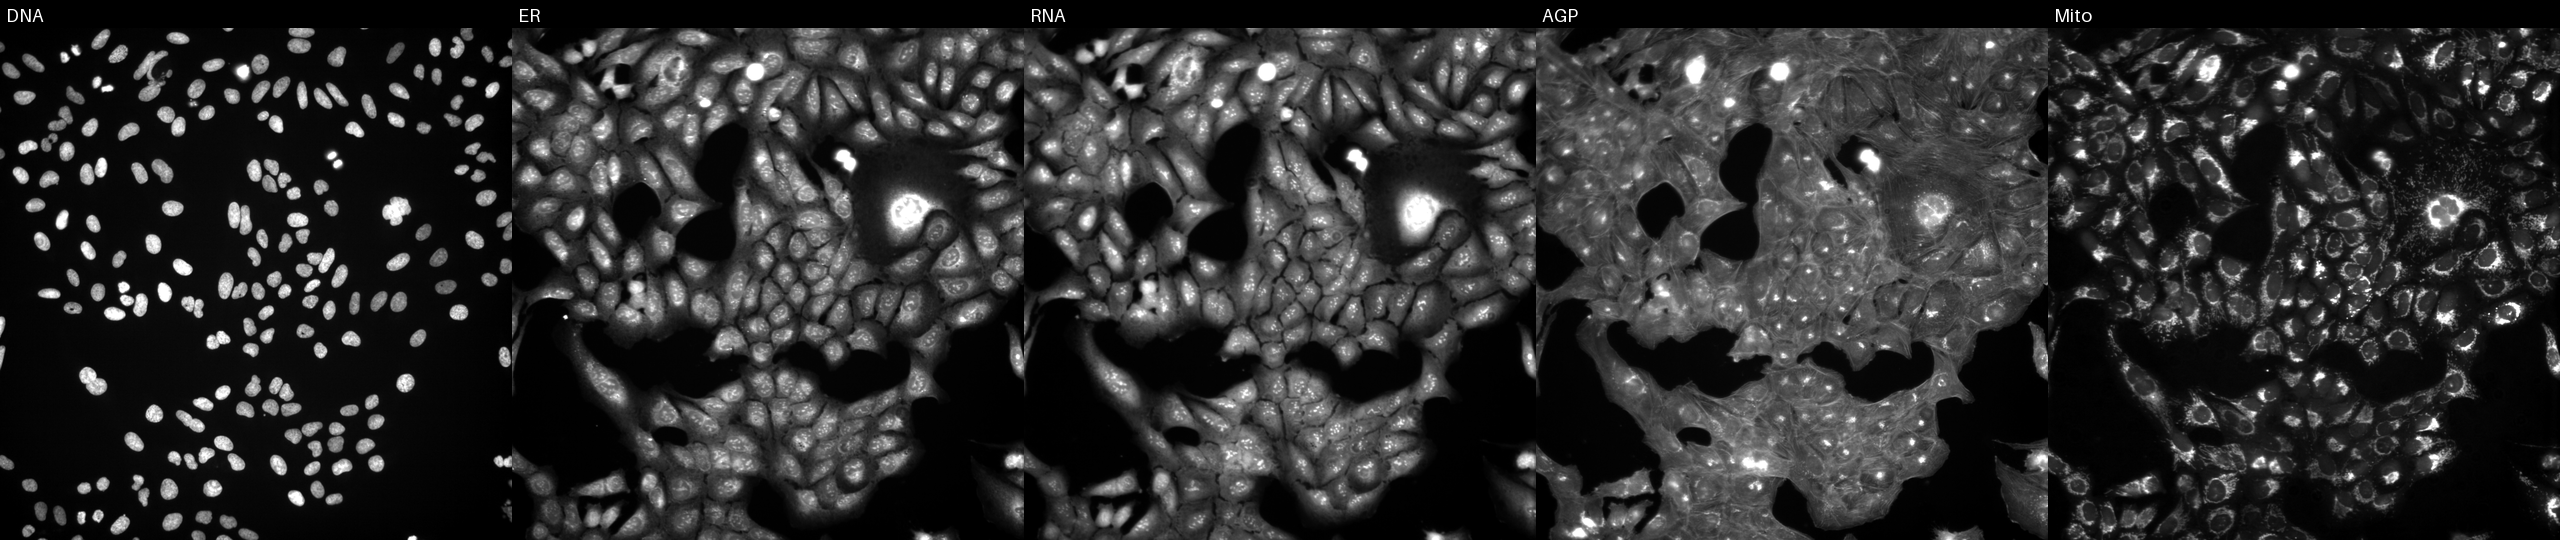
This image strip shows the five Cell Painting channels for a single field of U2OS cells perturbed with a small-molecule compound (InChIKey ONIBWKKTOPOVIA-UHFFFAOYSA-N) (JUMP id JCP2022_064903). Channels (left→right): DNA (nuclei); ER (endoplasmic reticulum); RNA (nucleoli and cytoplasmic RNA); AGP (actin cytoskeleton, Golgi, and plasma membrane); Mito (mitochondria).